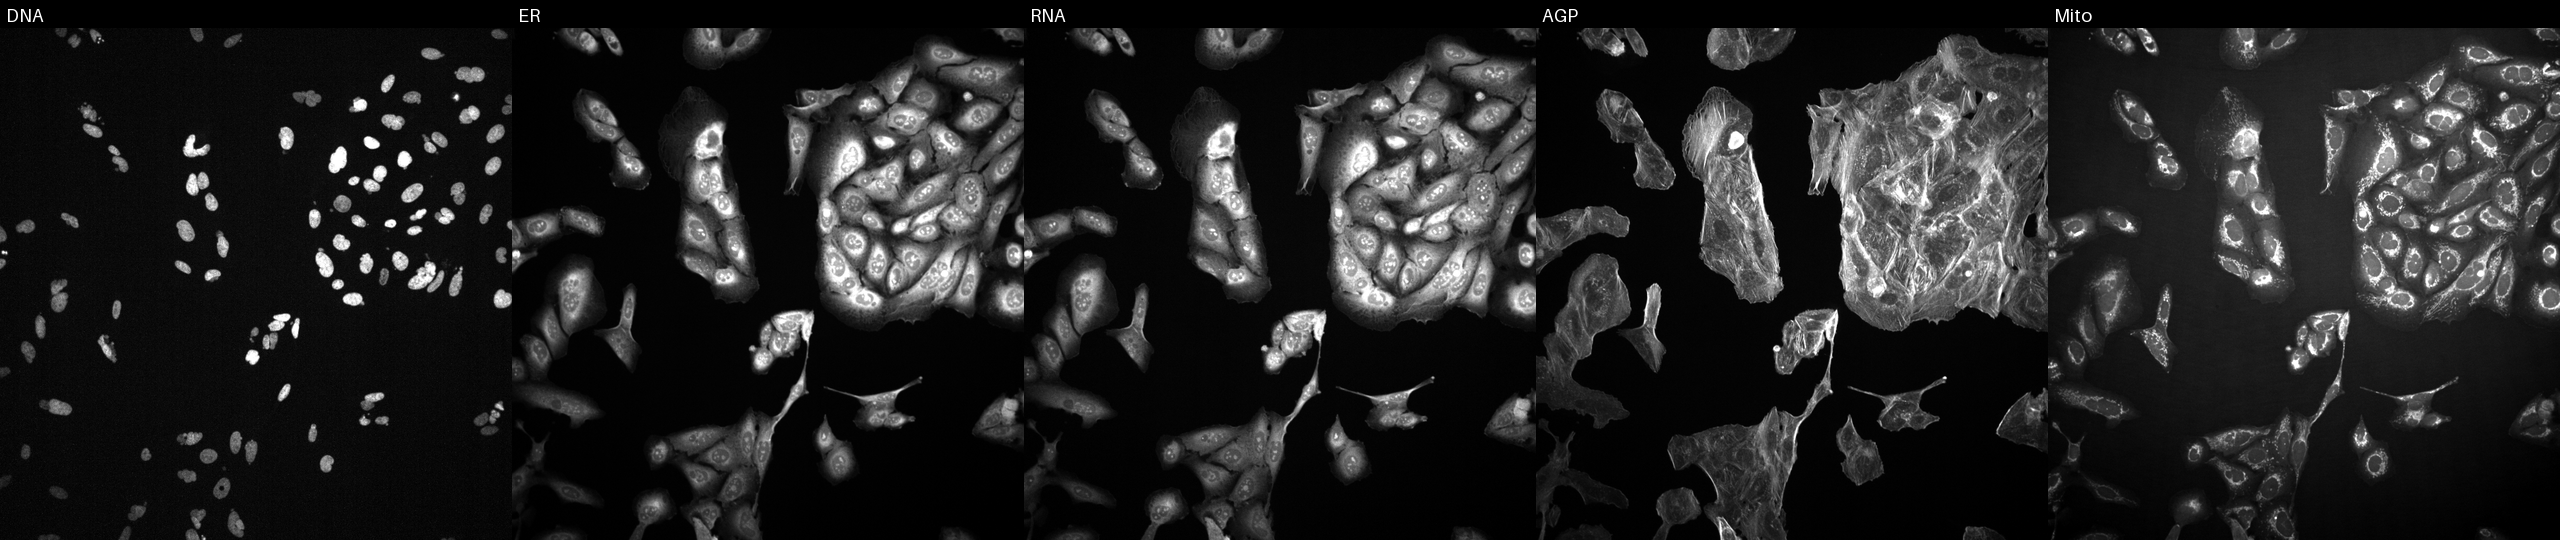
U2OS cells, Cell Painting assay, exposed to a small-molecule compound (InChIKey HSTZMXCBWJGKHG-UHFFFAOYSA-N) (JUMP id JCP2022_032353). From left to right: DNA (nuclei); ER (endoplasmic reticulum); RNA (nucleoli and cytoplasmic RNA); AGP (actin cytoskeleton, Golgi, and plasma membrane); Mito (mitochondria). Each panel is percentile-stretched 16-bit fluorescence.